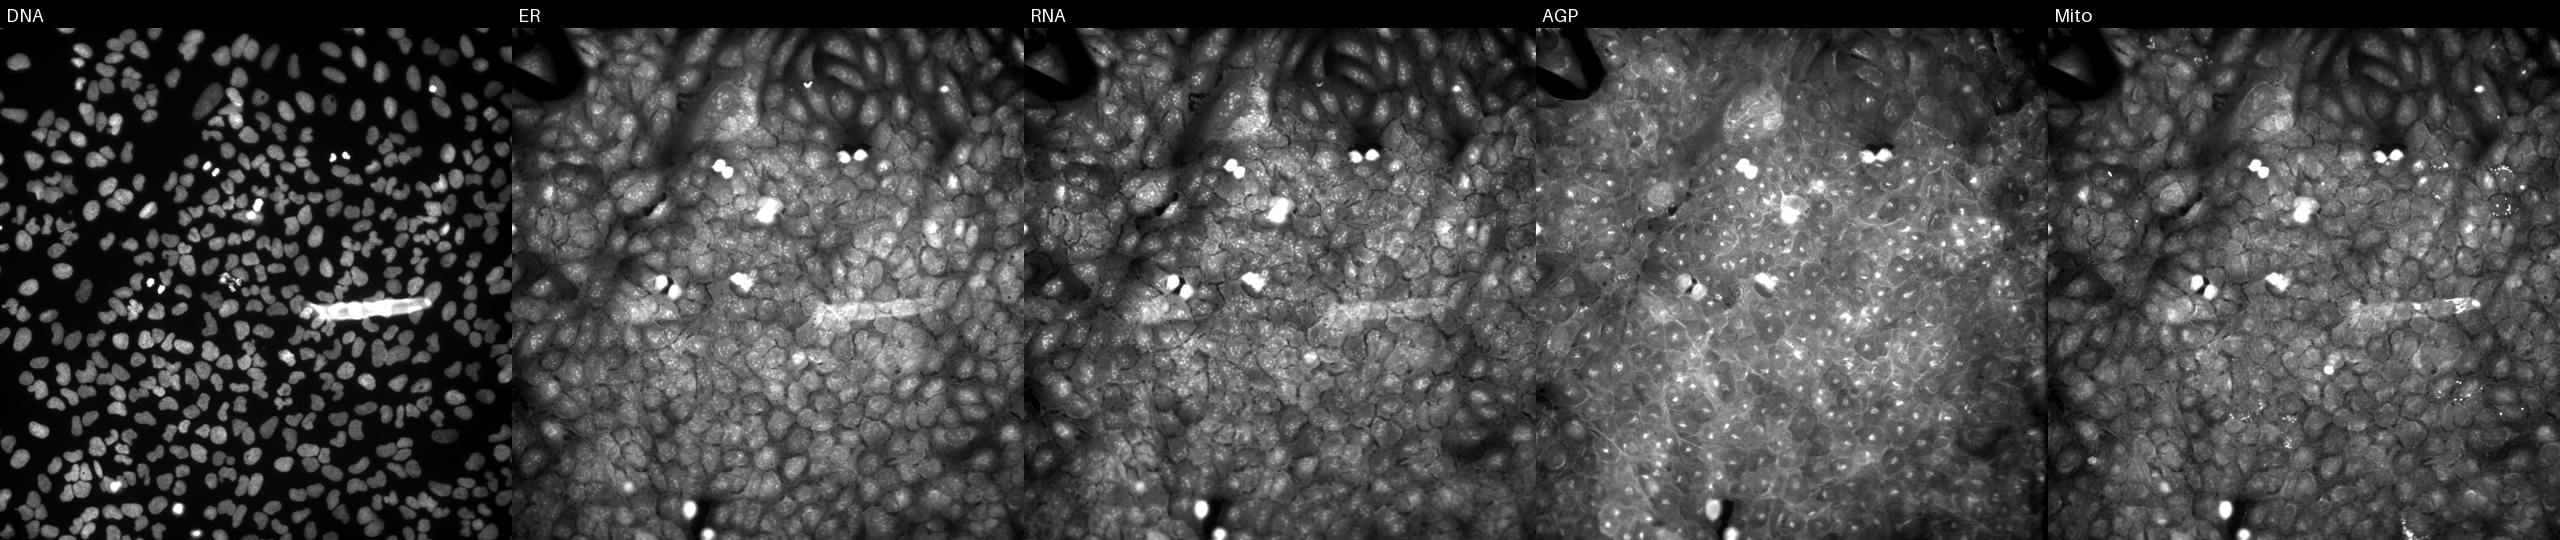
The five panels, left to right, show DNA (nuclei); ER (endoplasmic reticulum); RNA (nucleoli and cytoplasmic RNA); AGP (actin cytoskeleton, Golgi, and plasma membrane); Mito (mitochondria). U2OS osteosarcoma cells treated with a small-molecule compound (InChIKey SHQWEIFHKMYKQU-UHFFFAOYSA-N) (JUMP id JCP2022_083304). Cell Painting assay, JUMP-CP dataset.